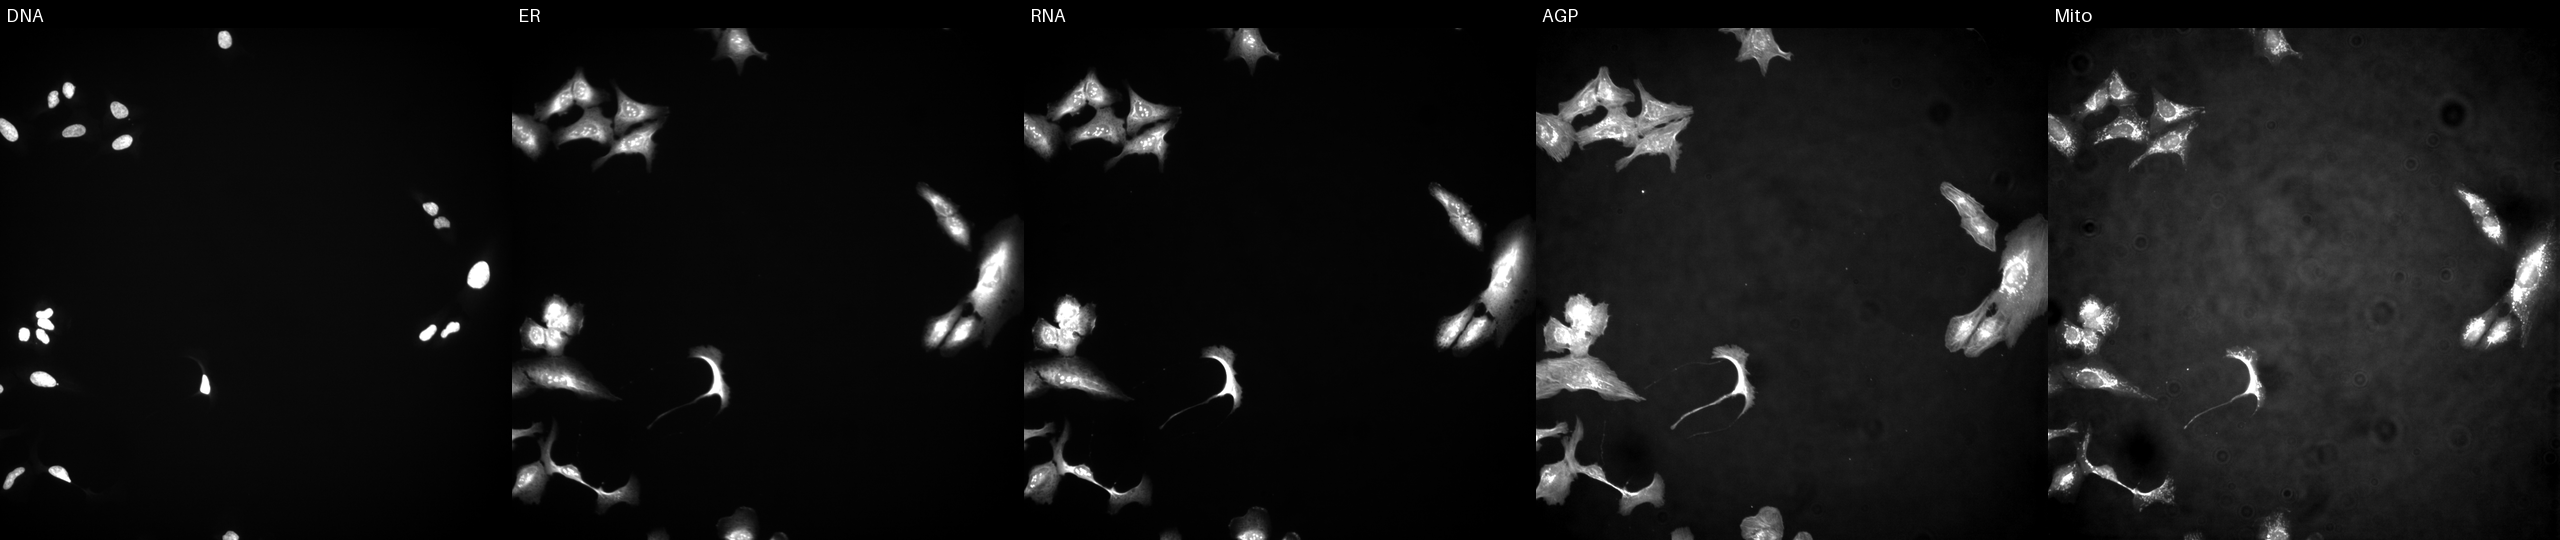
Five-channel Cell Painting image of U2OS cells overexpressing MIR17HG via ORF transduction (JUMP id JCP2022_909915). The five panels, left to right, show DNA, ER, RNA, AGP, and Mito. Source 4, plate BR00124784, well J11.